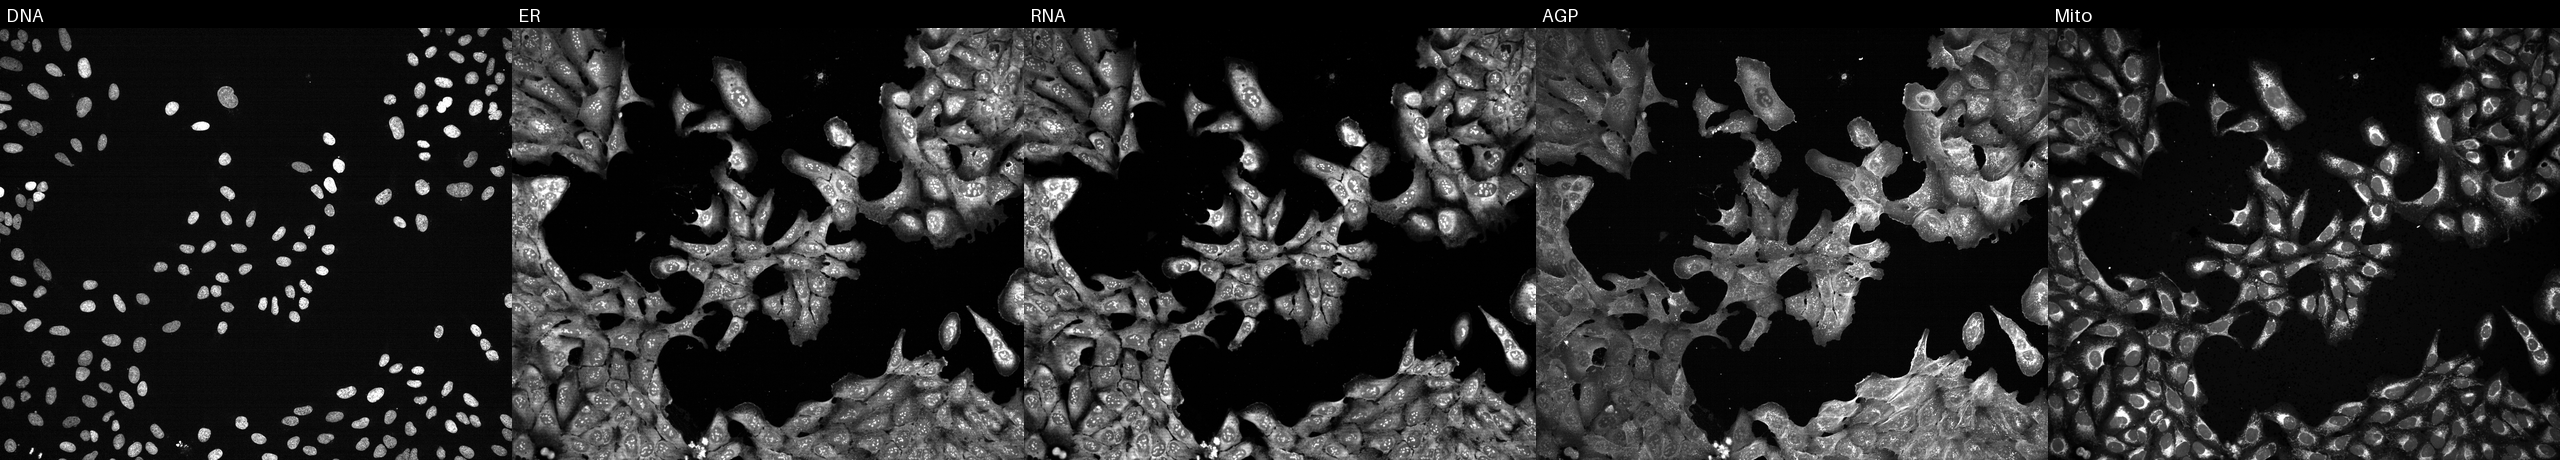
Five-channel Cell Painting image of U2OS cells following CRISPR knockout of DAG1. Panels show, left to right, DNA (nuclei); ER (endoplasmic reticulum); RNA (nucleoli and cytoplasmic RNA); AGP (actin cytoskeleton, Golgi, and plasma membrane); Mito (mitochondria).